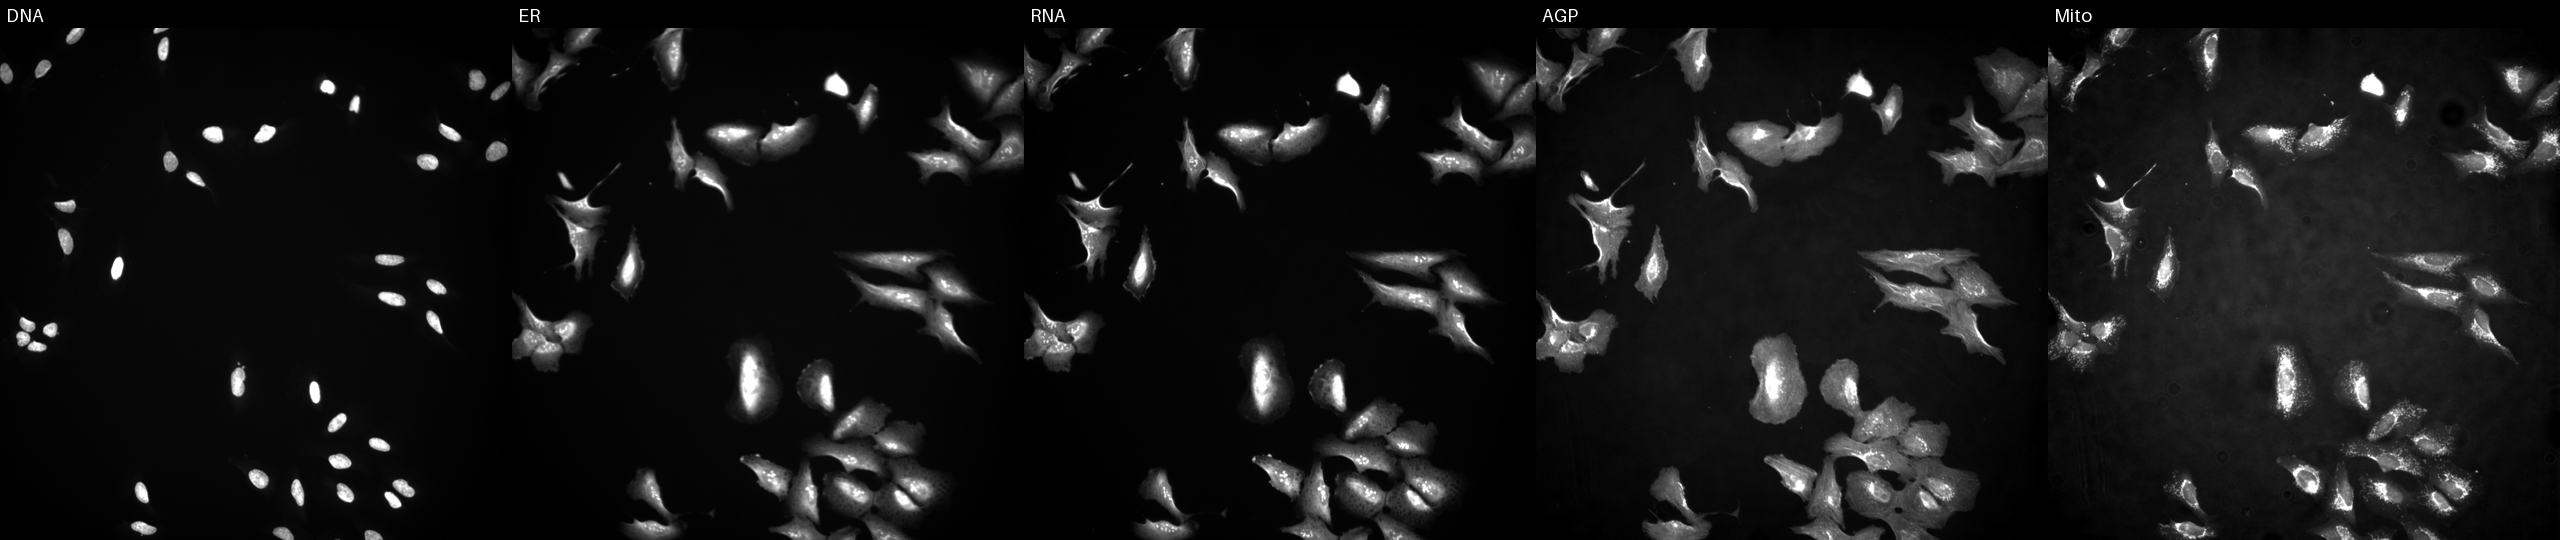
This image strip shows the five Cell Painting channels for a single field of U2OS cells transduced with an ORF construct for CBX7. Panels show, left to right, DNA, ER, RNA, AGP, and Mito.